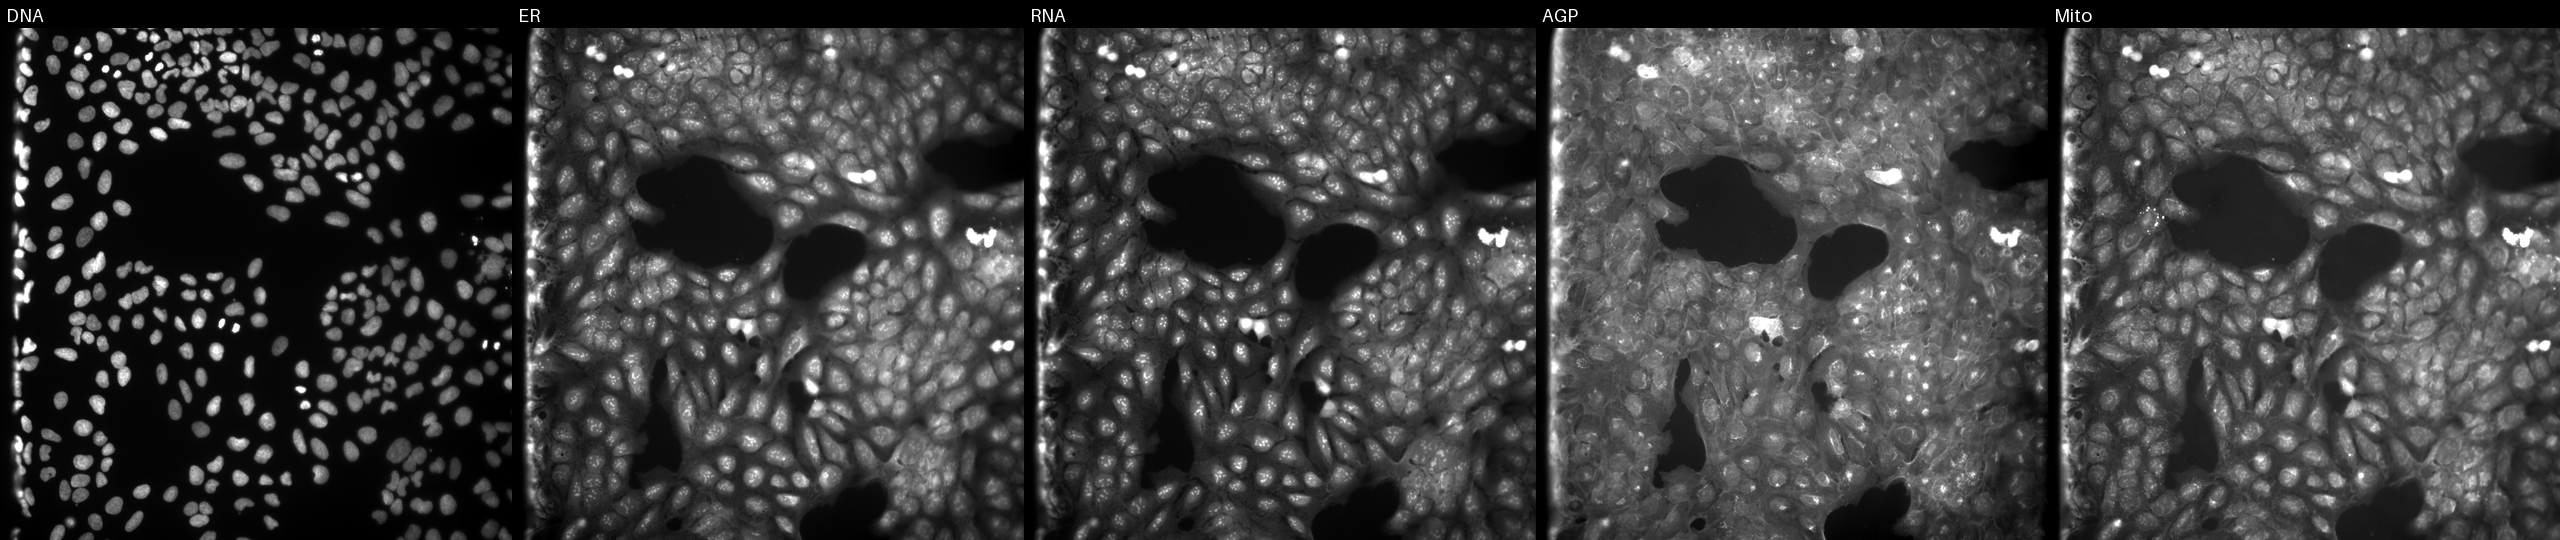
U2OS cells, Cell Painting assay, treated with a small-molecule compound (InChIKey NLKUYNSCOGQWQR-UHFFFAOYSA-N) (JUMP id JCP2022_059763). The five panels, left to right, show Hoechst 33342, concanavalin A, SYTO 14, phalloidin and WGA, MitoTracker. Each panel is percentile-stretched 16-bit fluorescence. Source 9, plate GR00003381, well J05.